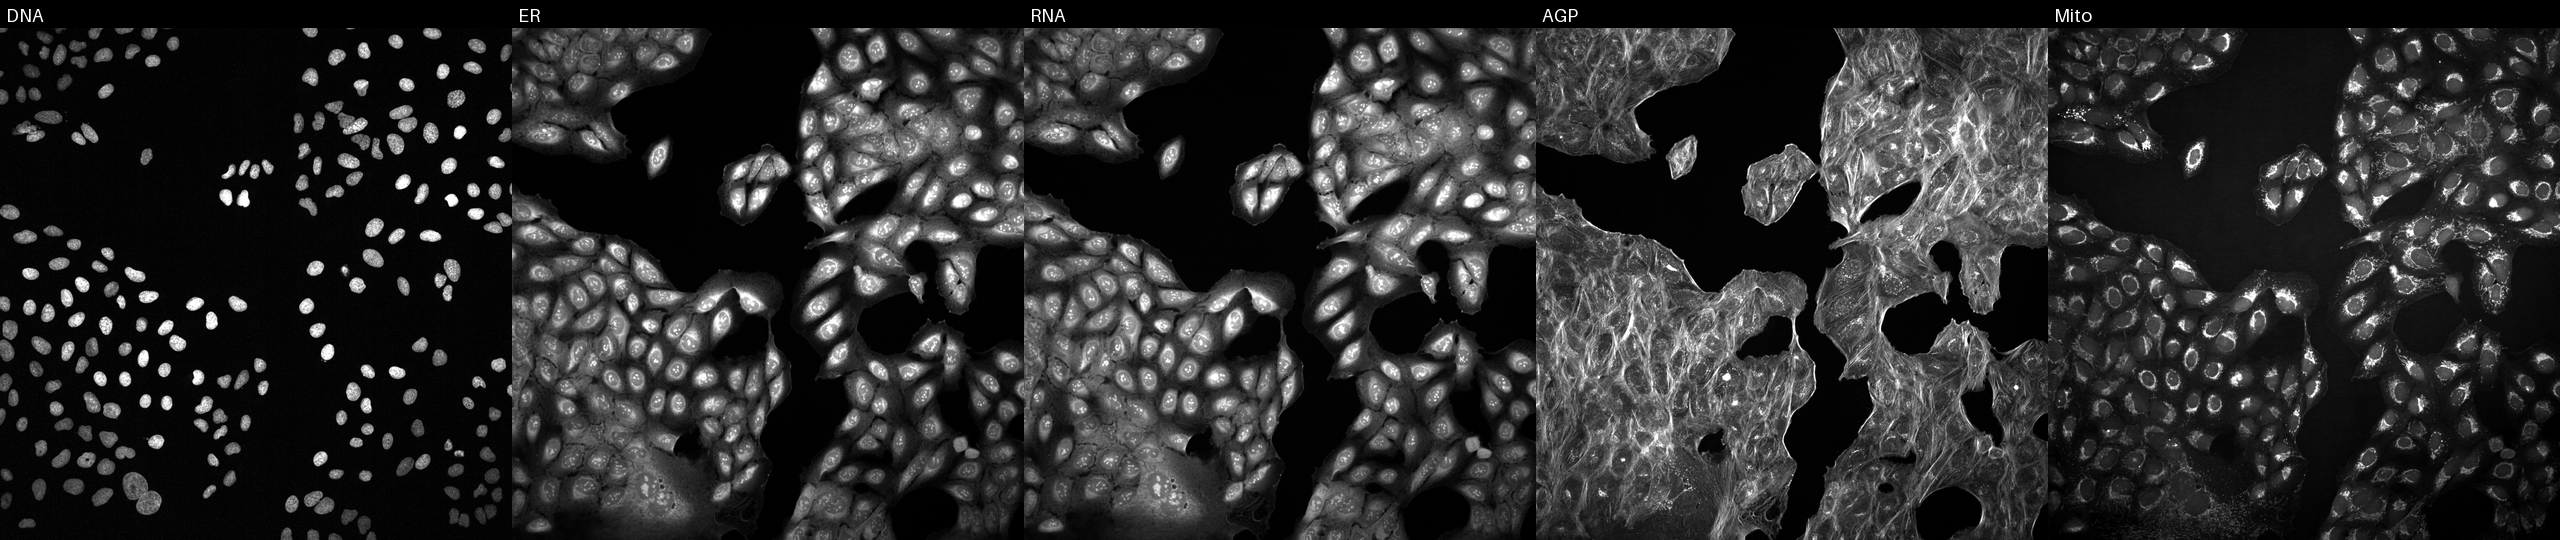
This image strip shows the five Cell Painting channels for a single field of U2OS cells with an unidentified perturbation (not annotated in JUMP metadata). From left to right: DNA, ER, RNA, AGP, and Mito.